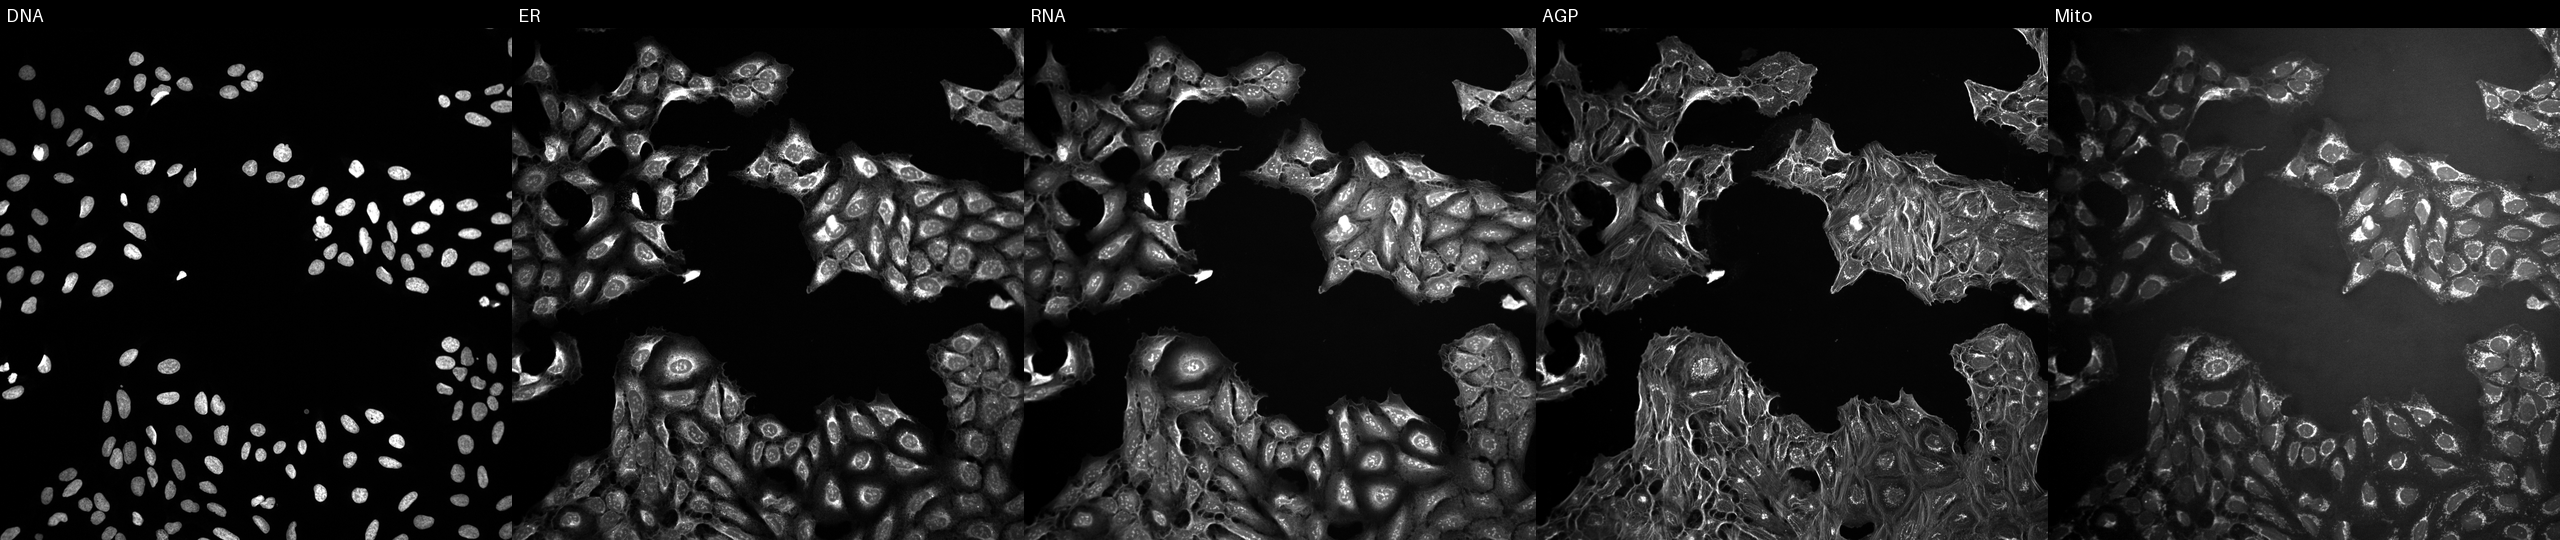
Panels show, left to right, DNA, ER, RNA, AGP, and Mito. U2OS osteosarcoma cells treated with a small-molecule compound (InChIKey ZKLLYTAFXKLRBQ-UHFFFAOYSA-N) (JUMP id JCP2022_113897). Cell Painting assay, JUMP-CP dataset.